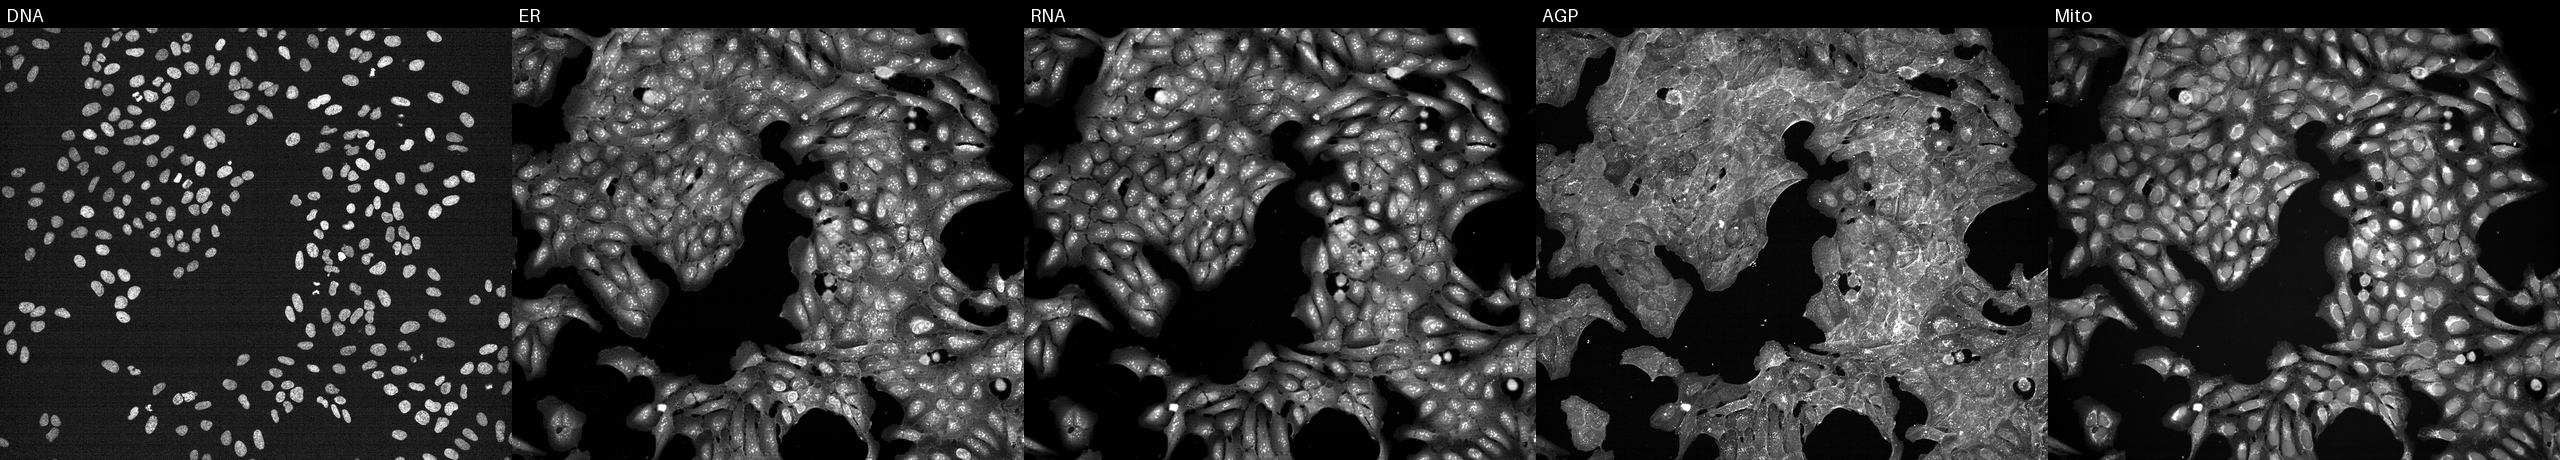
JUMP Cell Painting — TARGET2 plate. U2OS cells exposed to a small-molecule compound (InChIKey BCZUAADEACICHN-UHFFFAOYSA-N) (JUMP id JCP2022_005529). From left to right: Hoechst 33342, concanavalin A, SYTO 14, phalloidin and WGA, MitoTracker. Source 7, plate CP1-SC1-25, well D12.